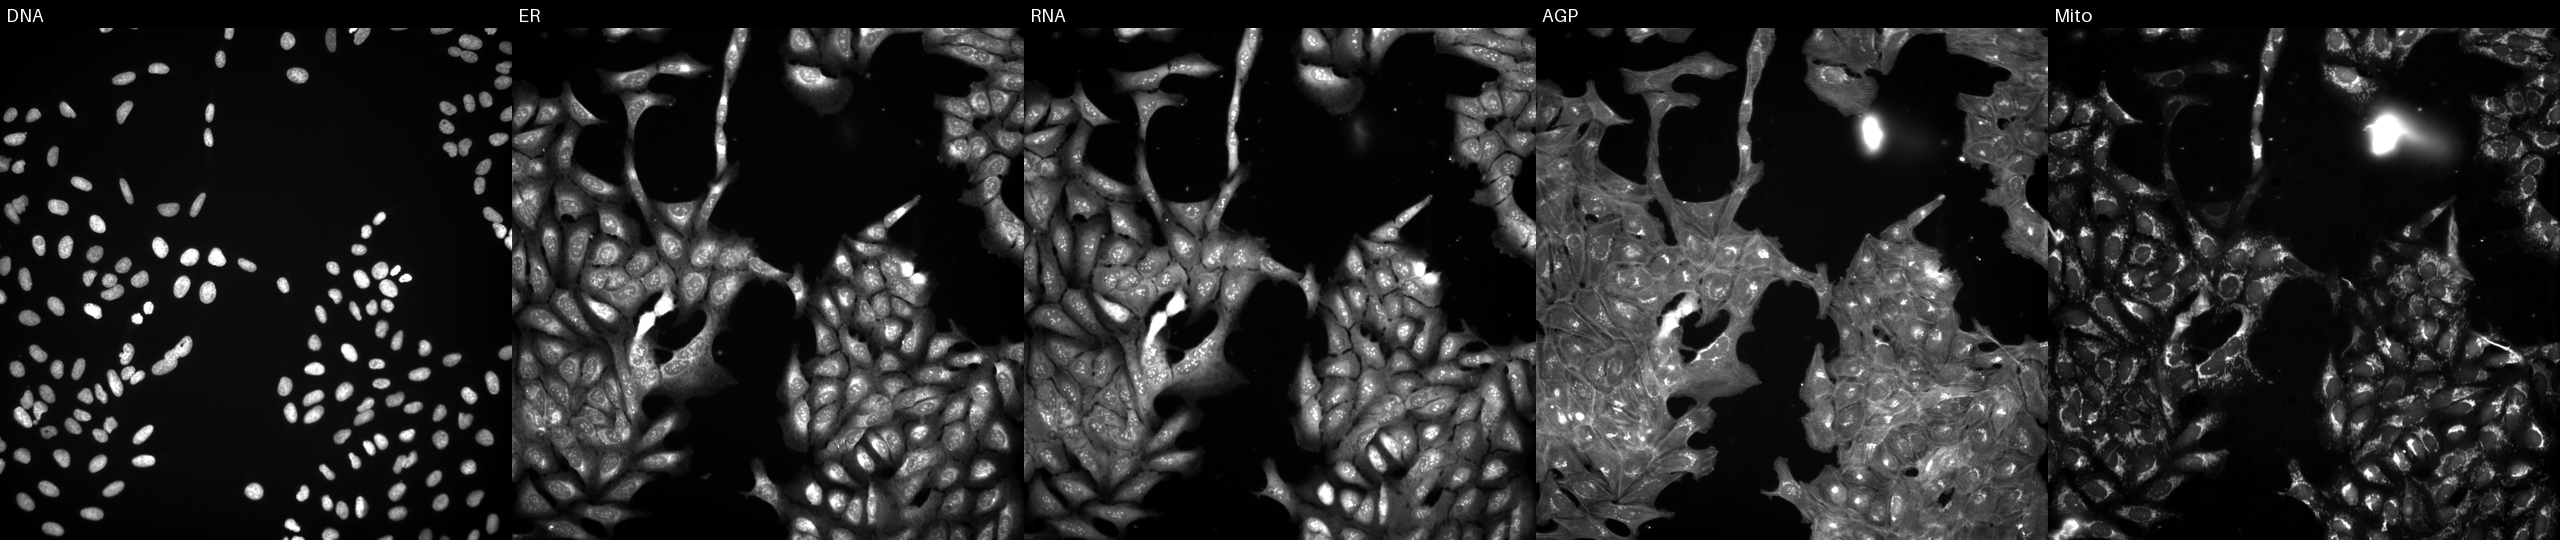
JUMP Cell Painting — COMPOUND plate. U2OS cells exposed to a small-molecule compound (JUMP id JCP2022_032066). From left to right: DNA (nuclei); ER (endoplasmic reticulum); RNA (nucleoli and cytoplasmic RNA); AGP (actin cytoskeleton, Golgi, and plasma membrane); Mito (mitochondria). Source 3, plate BR5867b3, well B14.